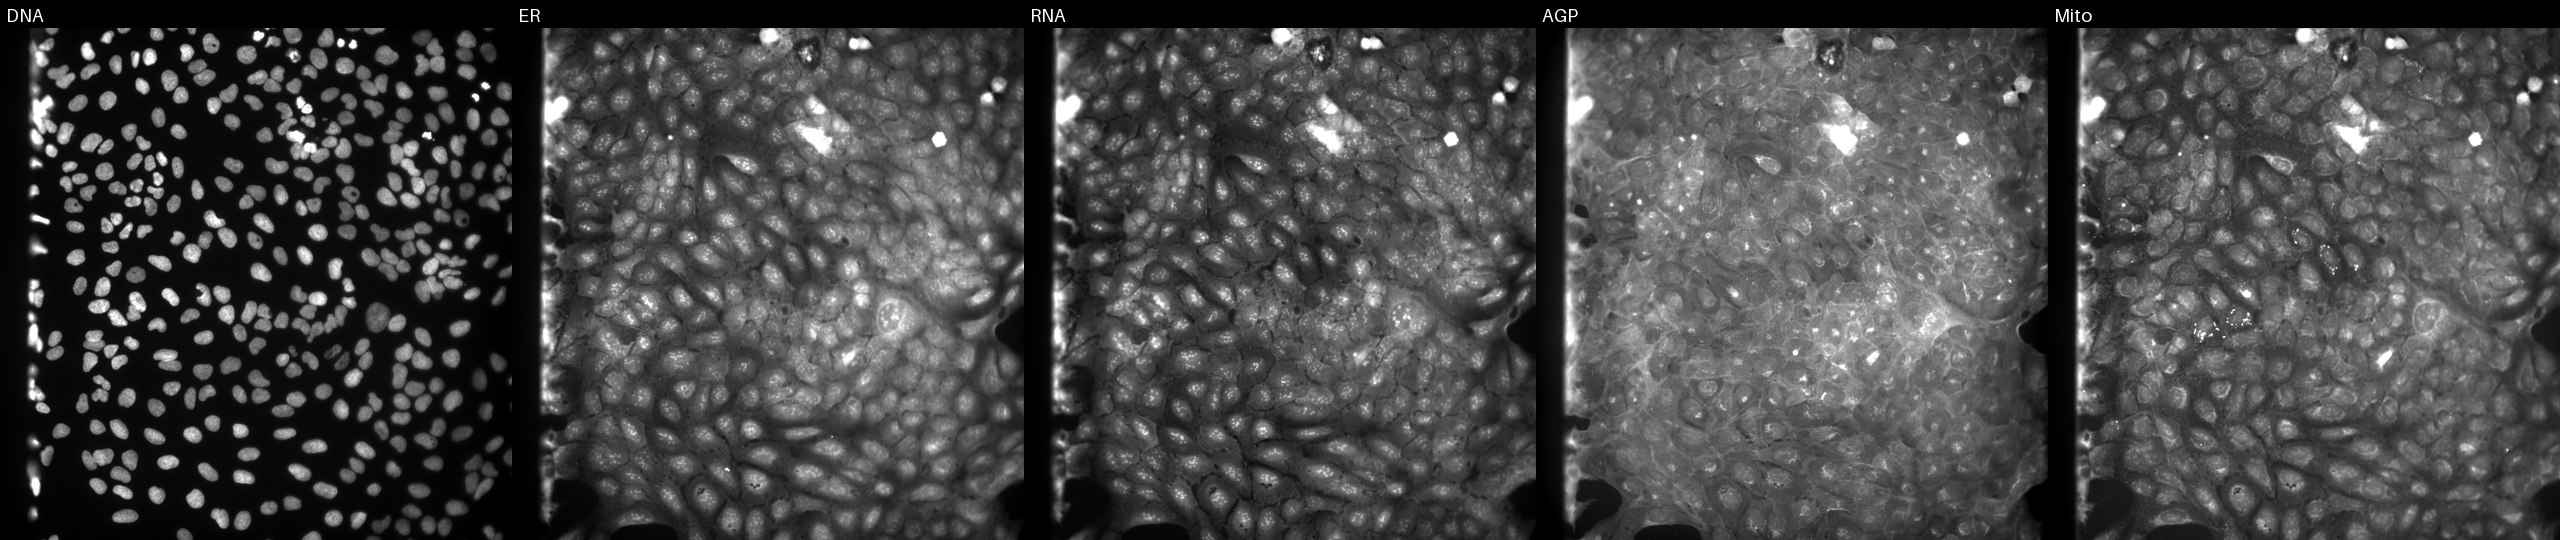
U2OS cells, Cell Painting assay, perturbed with a small-molecule compound (InChIKey LYUZYPKZQDYMEE-UHFFFAOYSA-N) [SMILES: CC=C(C)C(=O)OC1c2c(ccc3ccc(=O)oc23)OC(C)(C)C1OC(C)=O] (JUMP id JCP2022_052581). Channels (left→right): Hoechst 33342, concanavalin A, SYTO 14, phalloidin and WGA, MitoTracker. Each panel is percentile-stretched 16-bit fluorescence.